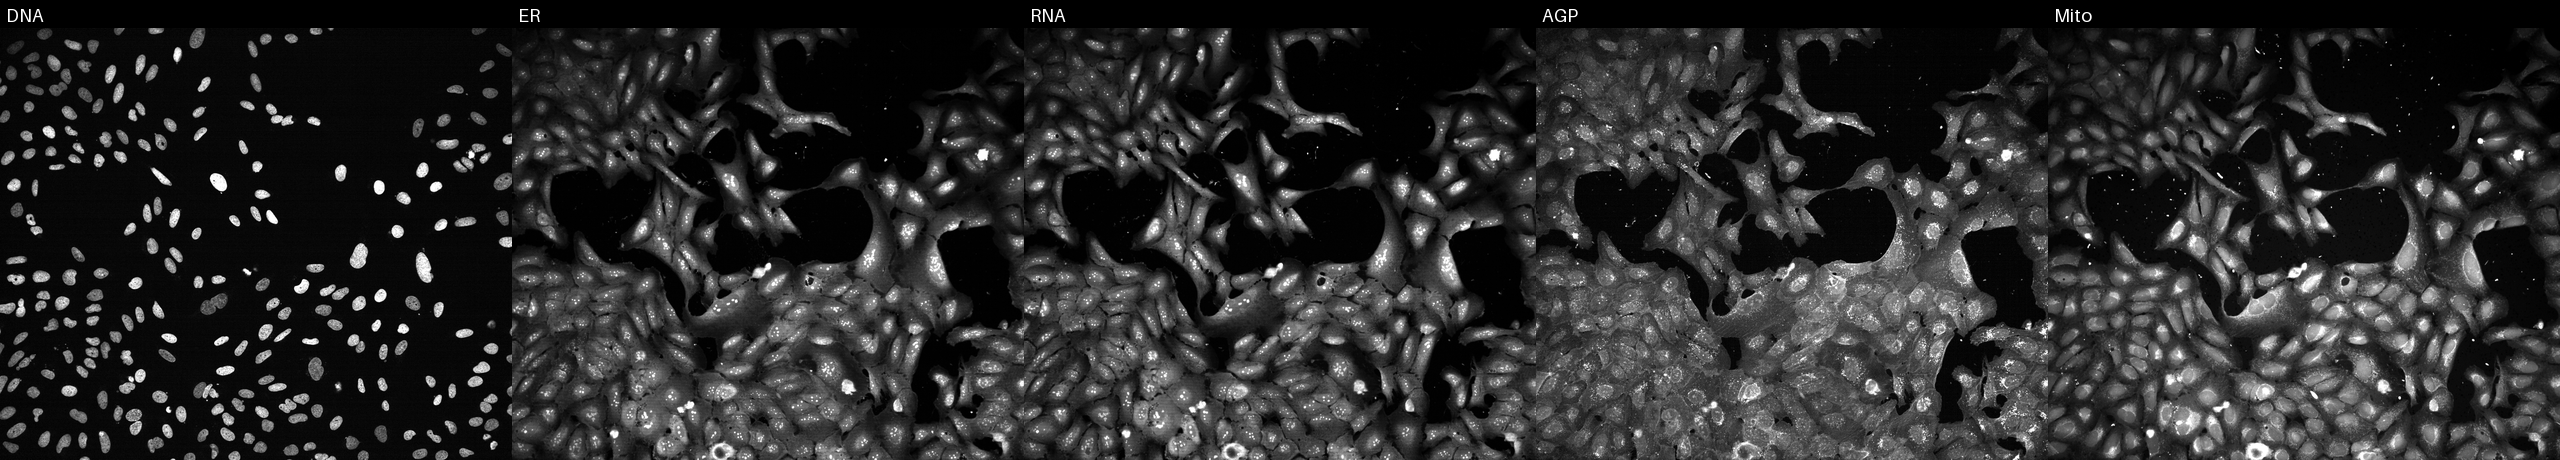
High-content fluorescence microscopy (Cell Painting). Cell line: U2OS. Perturbation: CRISPR-edited to disrupt POLR1C. From left to right: Hoechst 33342, concanavalin A, SYTO 14, phalloidin and WGA, MitoTracker.